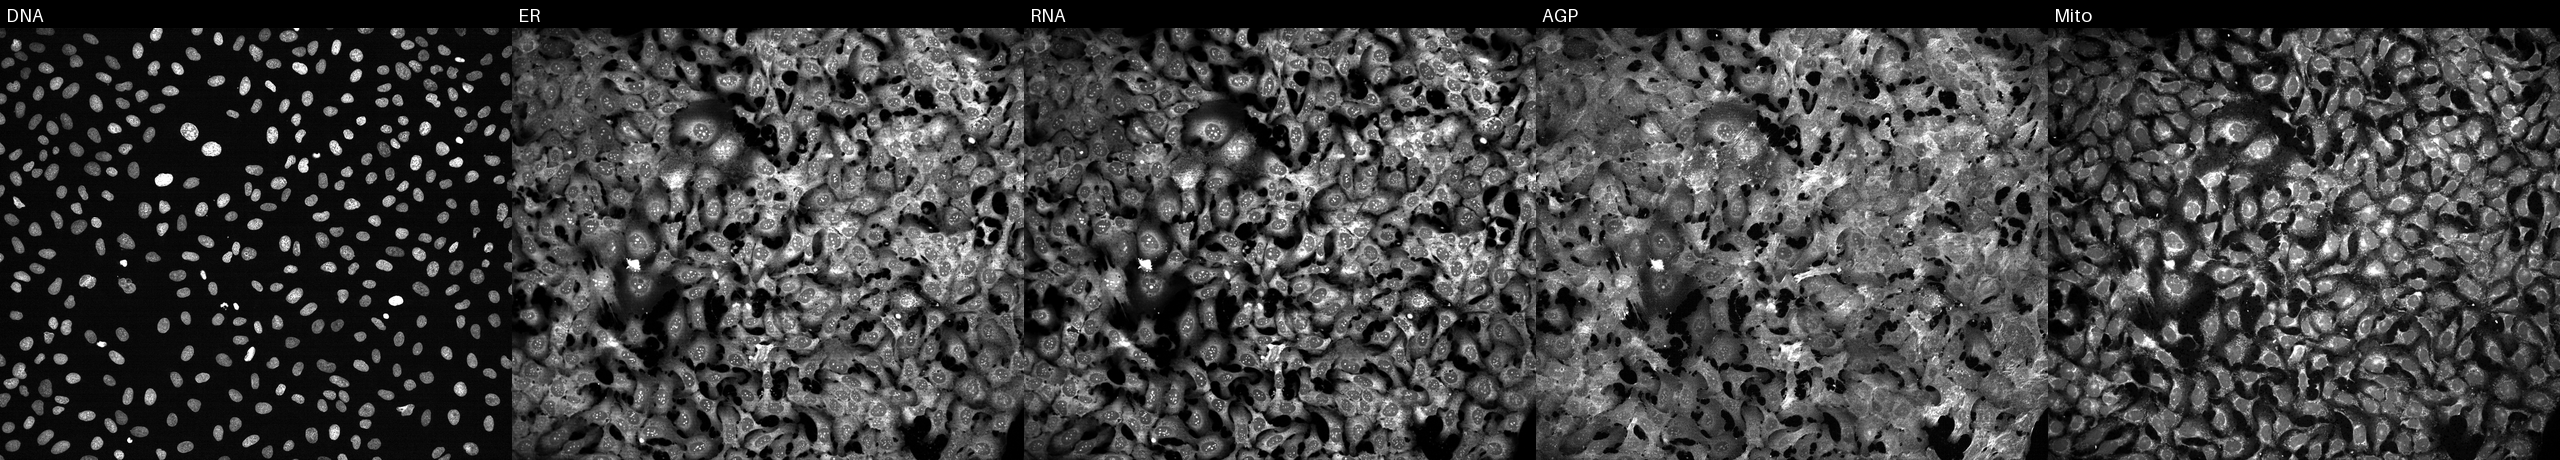
U2OS cells, Cell Painting assay, exposed to the positive-control compound FK-866 (JUMP id JCP2022_046054). From left to right: DNA (nuclei); ER (endoplasmic reticulum); RNA (nucleoli and cytoplasmic RNA); AGP (actin cytoskeleton, Golgi, and plasma membrane); Mito (mitochondria). Each panel is percentile-stretched 16-bit fluorescence.